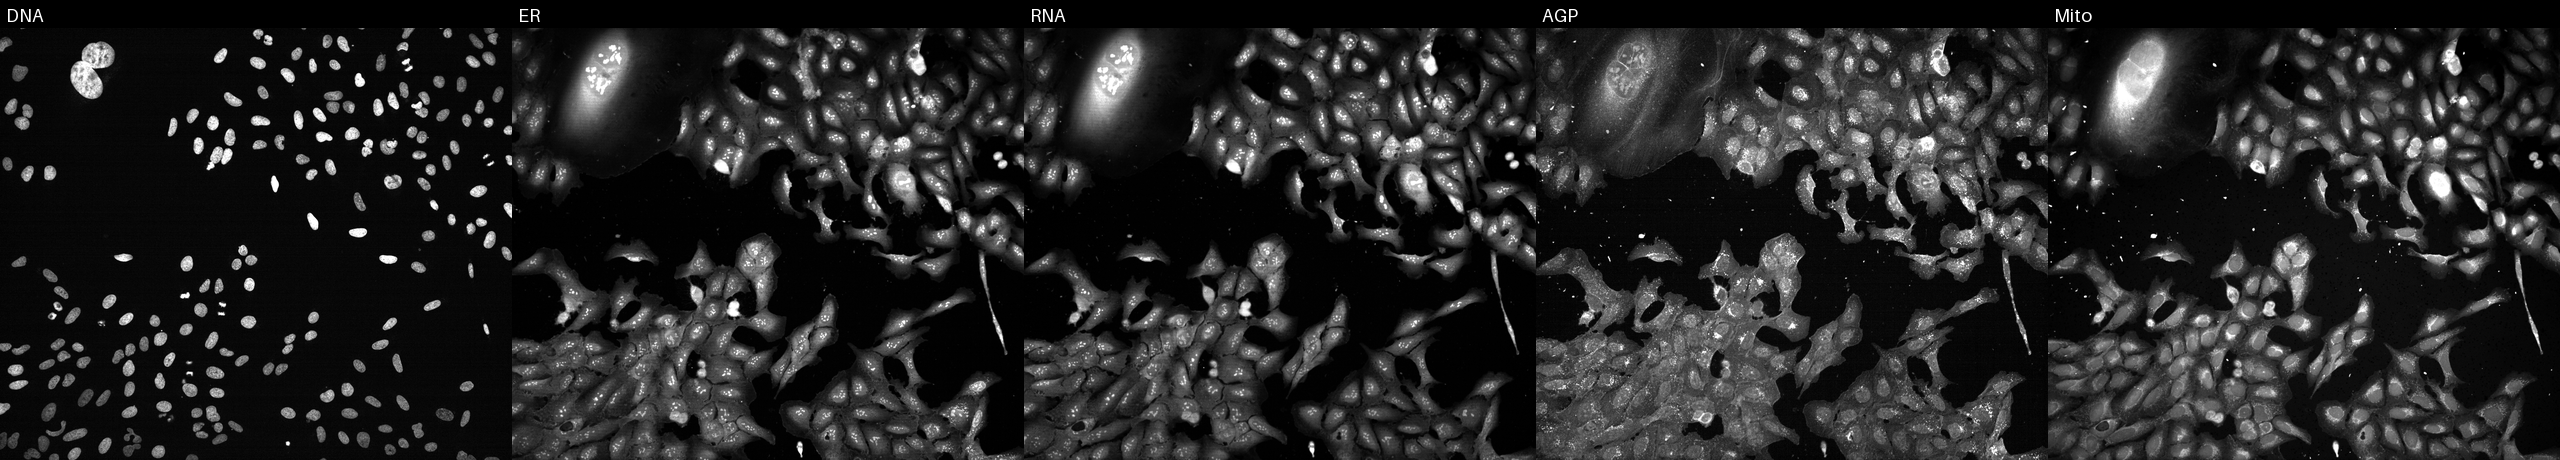
Five-channel Cell Painting image of U2OS cells CRISPR-edited to disrupt TLR1 (JUMP id JCP2022_807109). Panels show, left to right, DNA (nuclei); ER (endoplasmic reticulum); RNA (nucleoli and cytoplasmic RNA); AGP (actin cytoskeleton, Golgi, and plasma membrane); Mito (mitochondria).